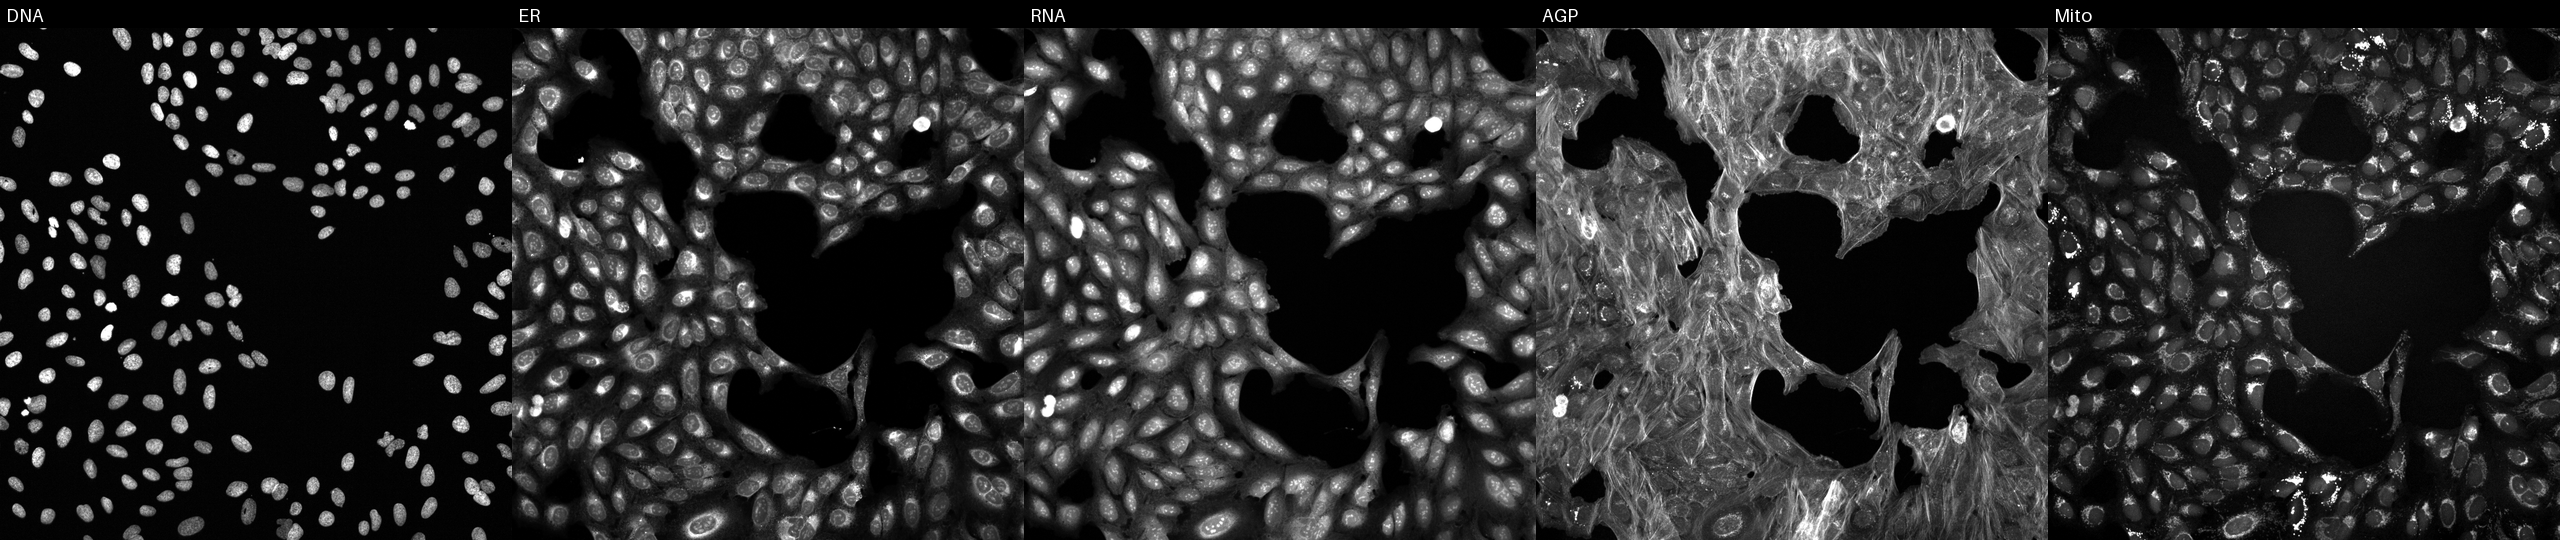
U2OS cells, Cell Painting assay, perturbed with a small-molecule compound (InChIKey KHZCMUUFPONSAZ-UHFFFAOYSA-N) [SMILES: COc1ccccc1-c1cc2nc(C)c(CCC(=O)NCCC3=CCCCC3)c(C)n2n1] (JUMP id JCP2022_044734). The five panels, left to right, show DNA (nuclei); ER (endoplasmic reticulum); RNA (nucleoli and cytoplasmic RNA); AGP (actin cytoskeleton, Golgi, and plasma membrane); Mito (mitochondria). Each panel is percentile-stretched 16-bit fluorescence. Source 6, plate 110000293082, well B08.